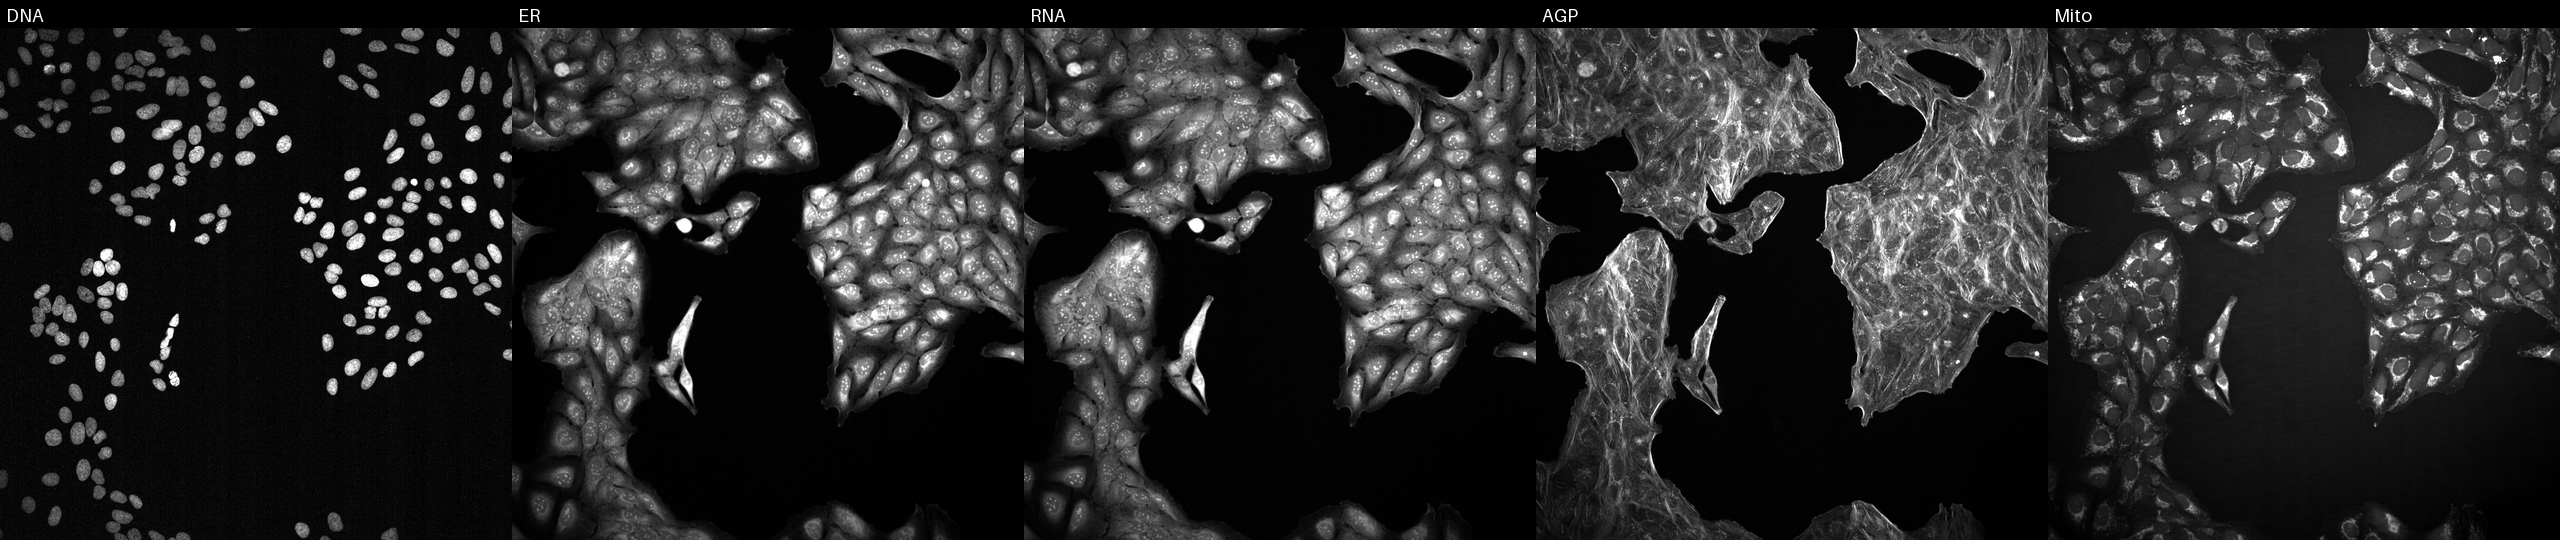
U2OS cells, Cell Painting assay, exposed to a small-molecule compound (InChIKey NLSSUSRERAMBTA-UHFFFAOYSA-N) (JUMP id JCP2022_059825). From left to right: DNA, ER, RNA, AGP, and Mito. Each panel is percentile-stretched 16-bit fluorescence.